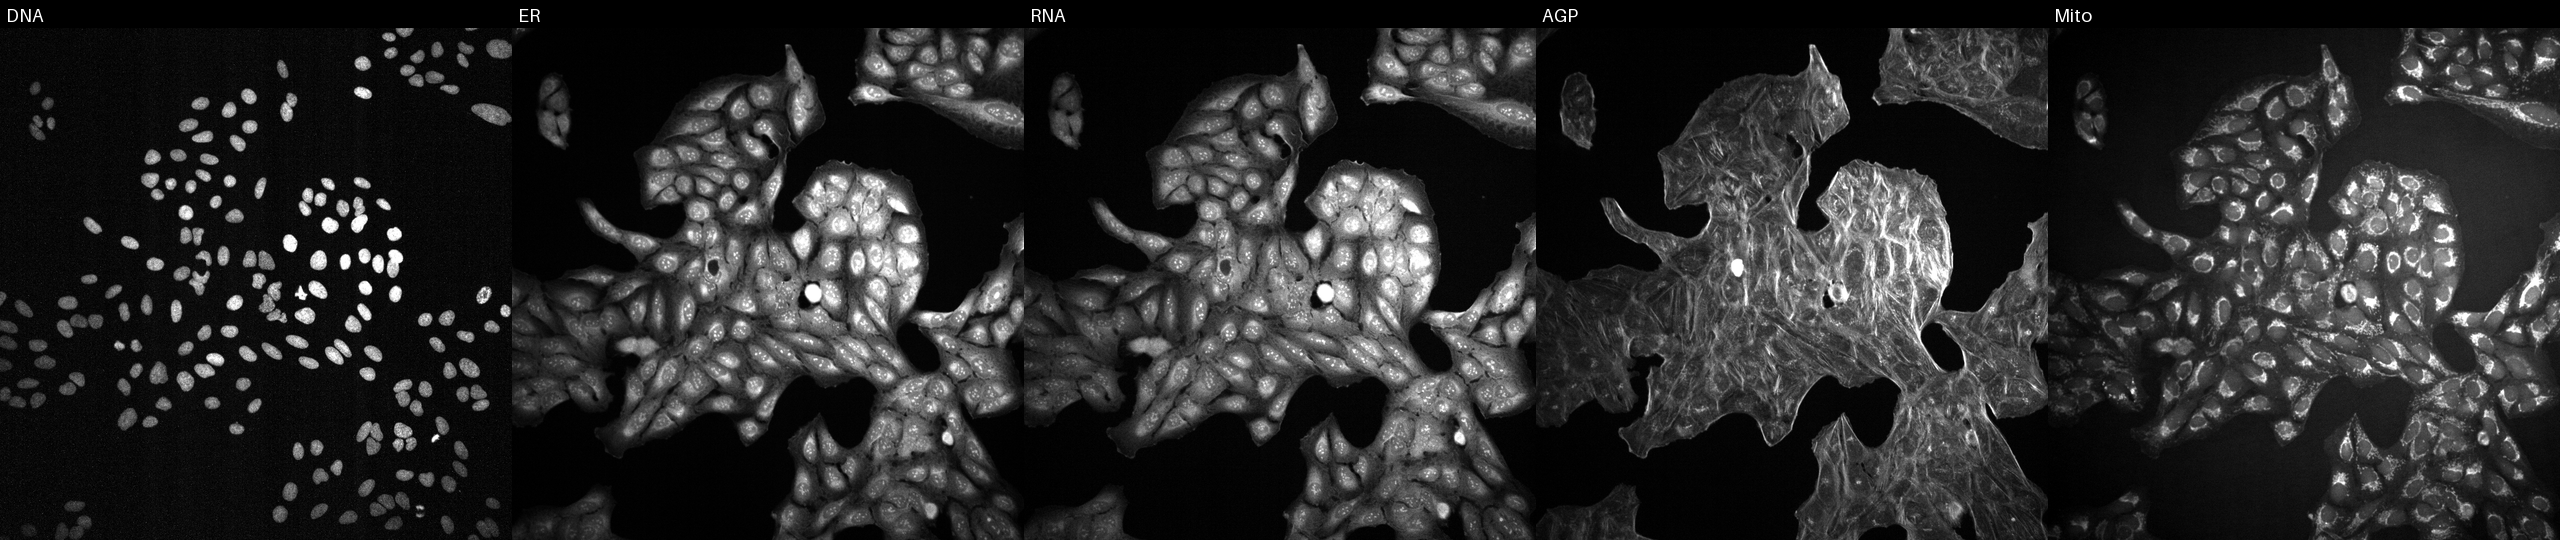
High-content fluorescence microscopy (Cell Painting). Cell line: U2OS. Perturbation: treated with DMSO vehicle only (negative control). The five panels, left to right, show DNA, ER, RNA, AGP, and Mito. Source 2, plate 1053599503, well P03.